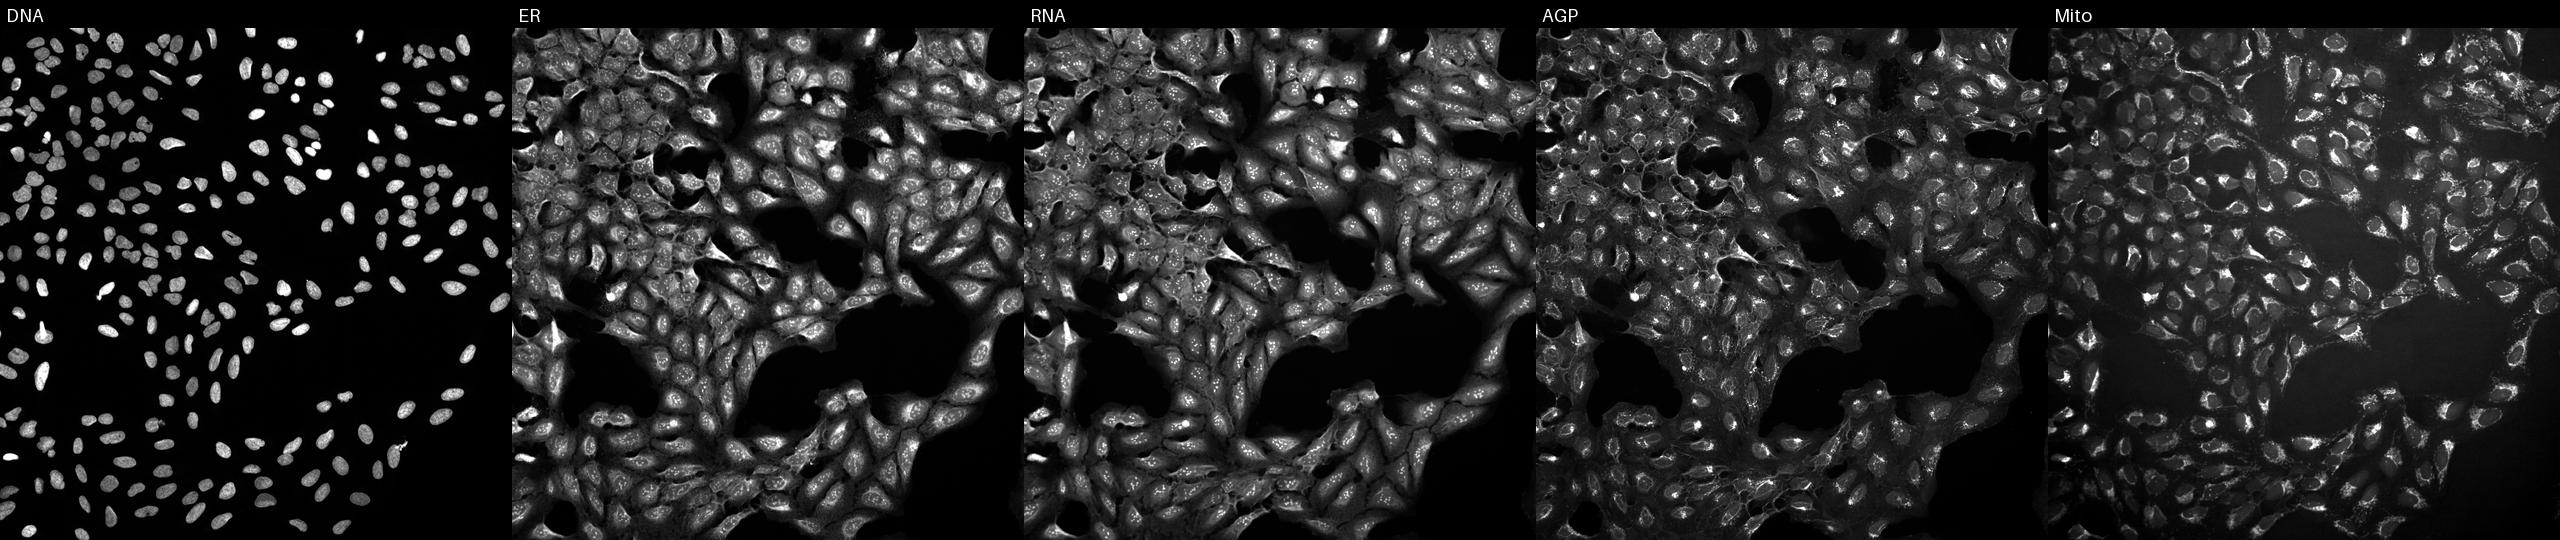
U2OS cells, Cell Painting assay, perturbed with a small-molecule compound (InChIKey MJVAVZPDRWSRRC-UHFFFAOYSA-N) [SMILES: CC1=CC(=O)c2ccccc2C1=O] (JUMP id JCP2022_054618). The five panels, left to right, show DNA (nuclei); ER (endoplasmic reticulum); RNA (nucleoli and cytoplasmic RNA); AGP (actin cytoskeleton, Golgi, and plasma membrane); Mito (mitochondria). Each panel is percentile-stretched 16-bit fluorescence. Source 10, plate Dest210803-153958, well H05.